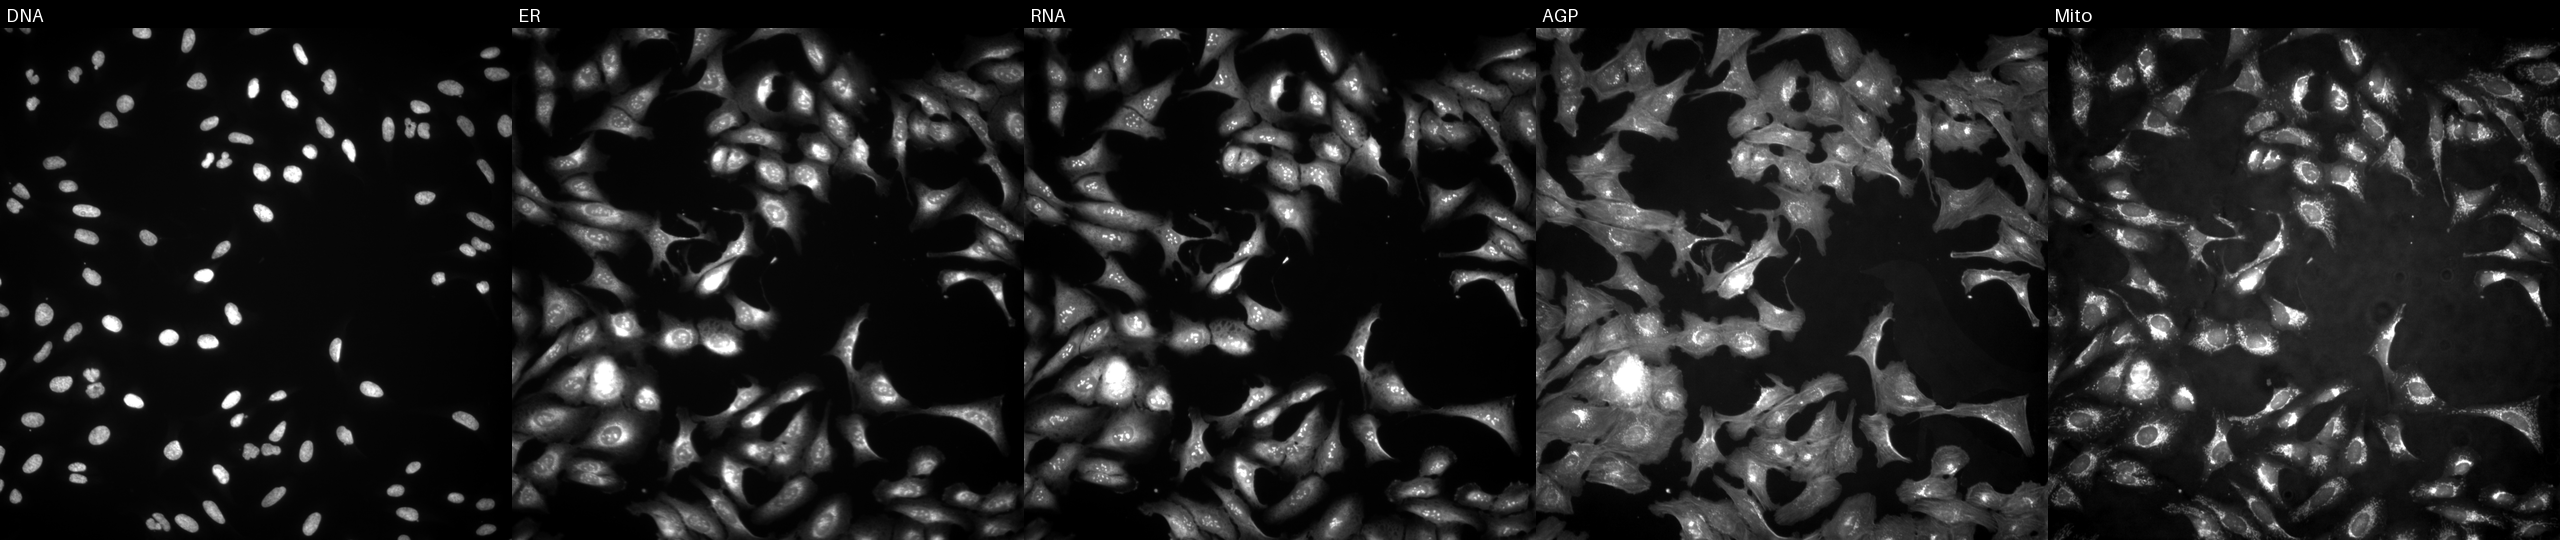
U2OS cells, Cell Painting assay, transduced with an ORF construct for TMUB2. Panels show, left to right, Hoechst 33342, concanavalin A, SYTO 14, phalloidin and WGA, MitoTracker. Each panel is percentile-stretched 16-bit fluorescence. Source 4, plate BR00123509, well N11.